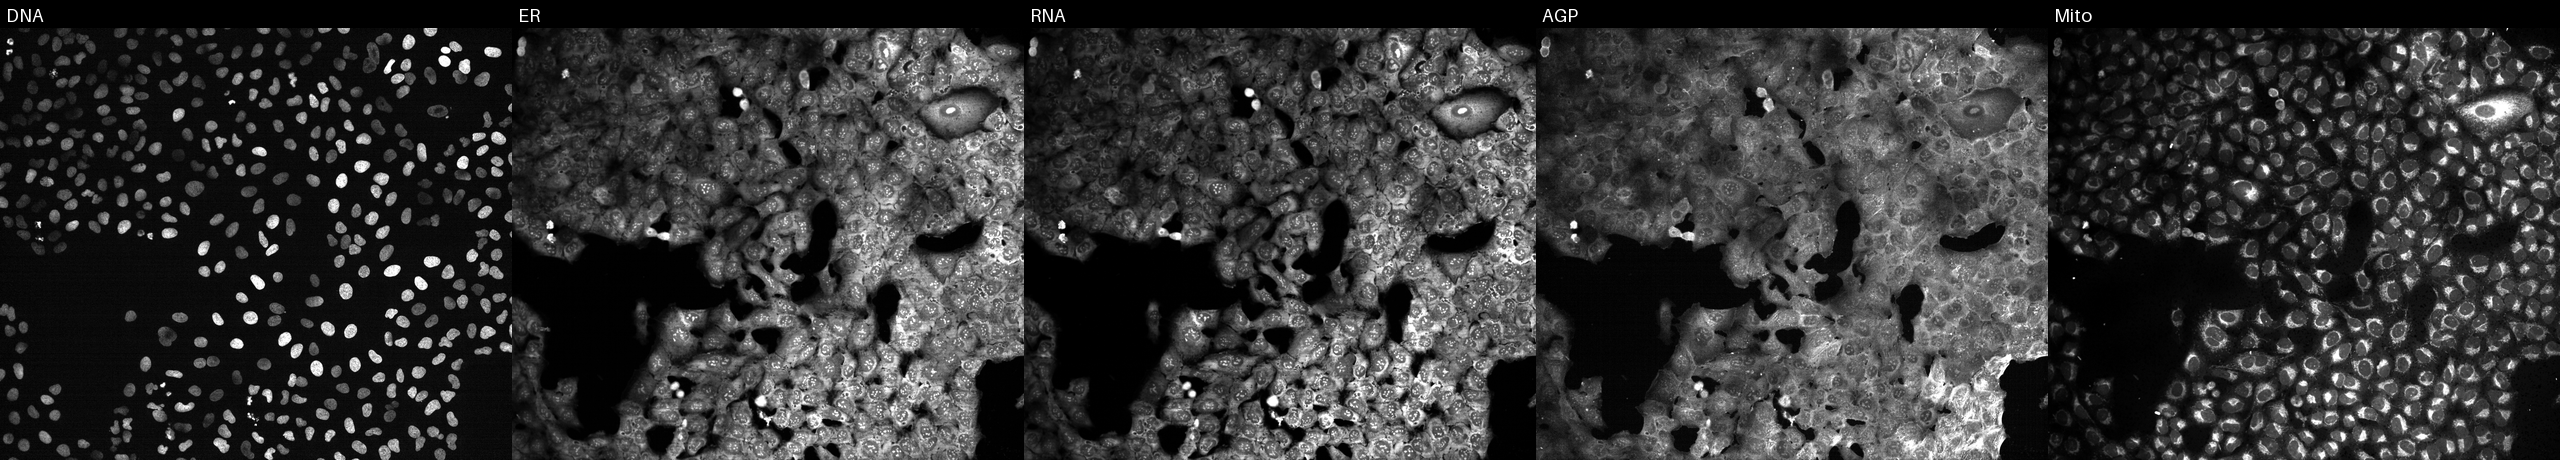
U2OS cells, Cell Painting assay, exposed to the positive-control compound NVS-PAK1-1. Channels (left→right): DNA, ER, RNA, AGP, and Mito. Each panel is percentile-stretched 16-bit fluorescence. Source 13, plate CP-CC9-R3-01, well B24.